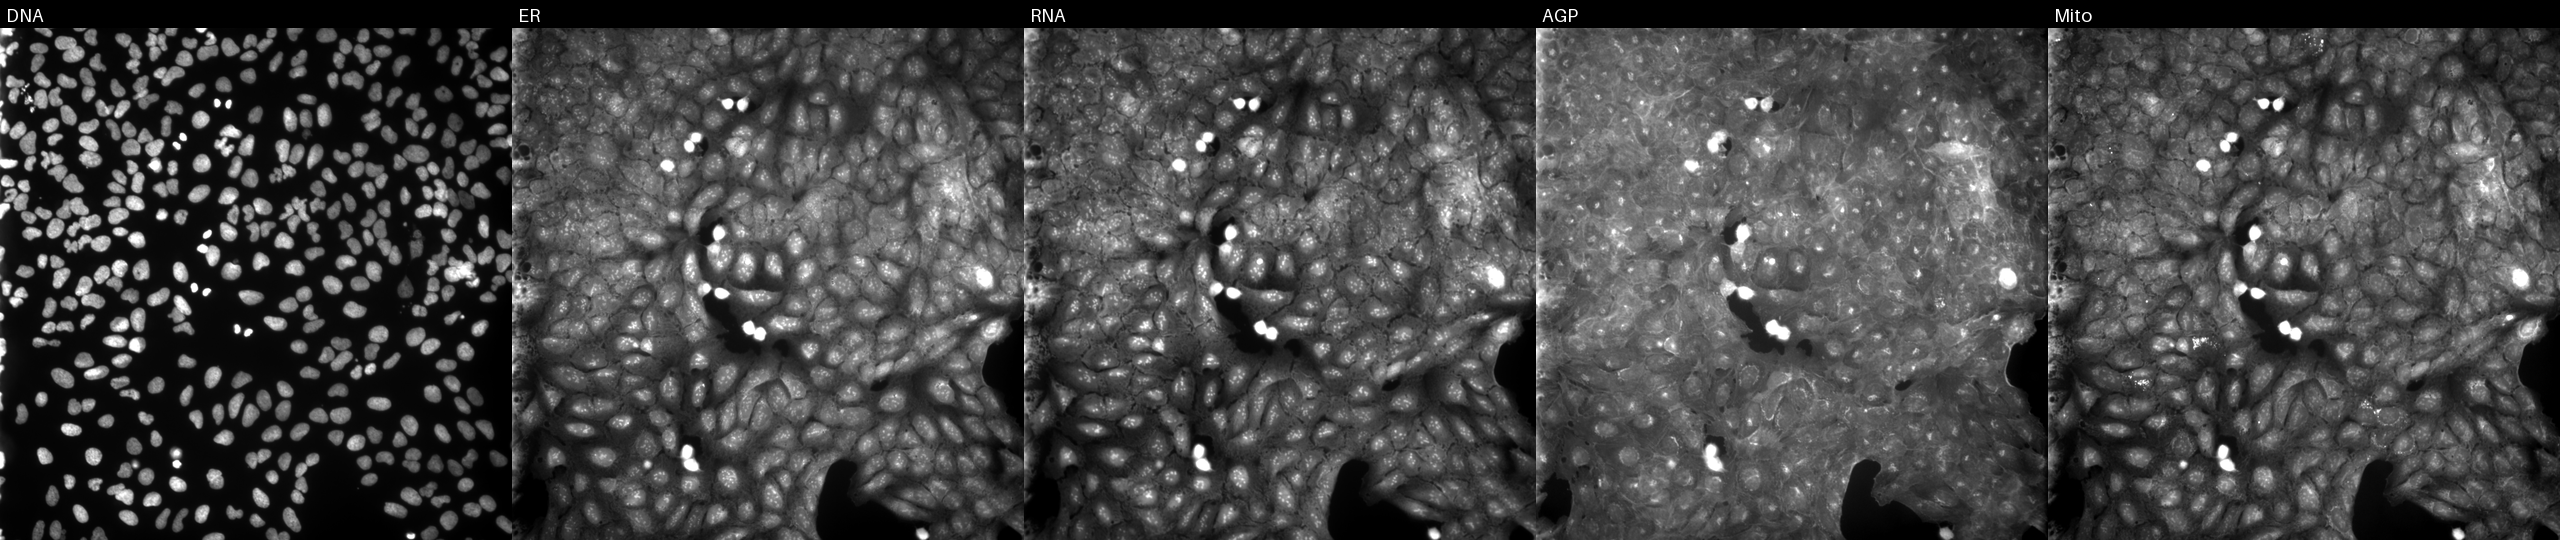
JUMP Cell Painting — COMPOUND plate. U2OS cells perturbed with a small-molecule compound (InChIKey GALFHKTZOYSLSQ-UHFFFAOYSA-N). Channels (left→right): Hoechst 33342, concanavalin A, SYTO 14, phalloidin and WGA, MitoTracker.